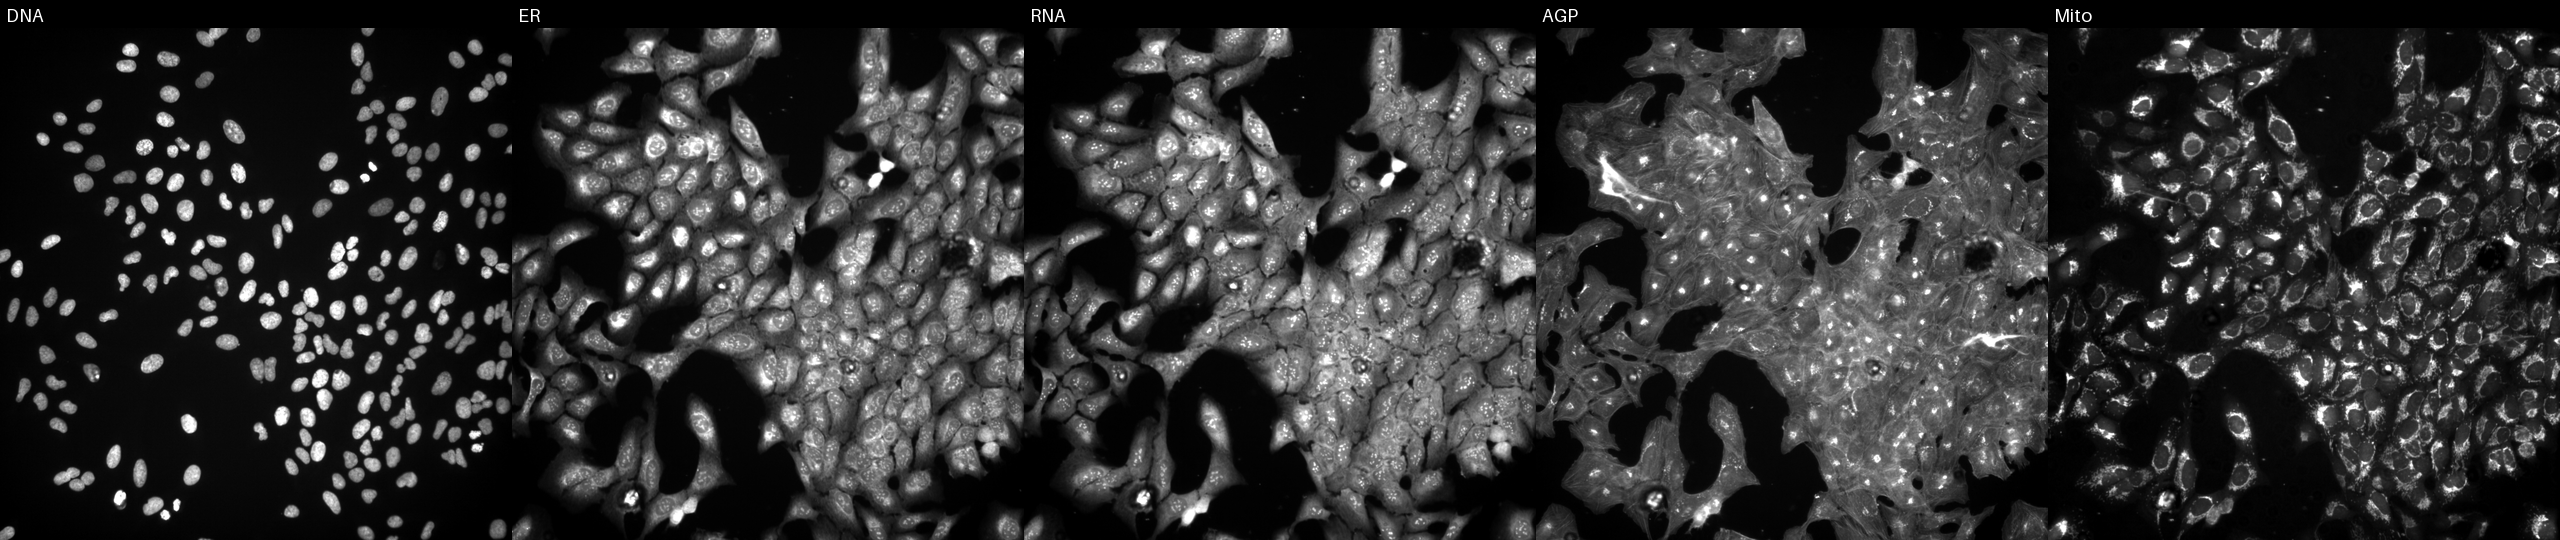
This image strip shows the five Cell Painting channels for a single field of U2OS cells in an empty control well (no perturbation). The five panels, left to right, show DNA, ER, RNA, AGP, and Mito. Source 3, plate BR5867a3, well G12.